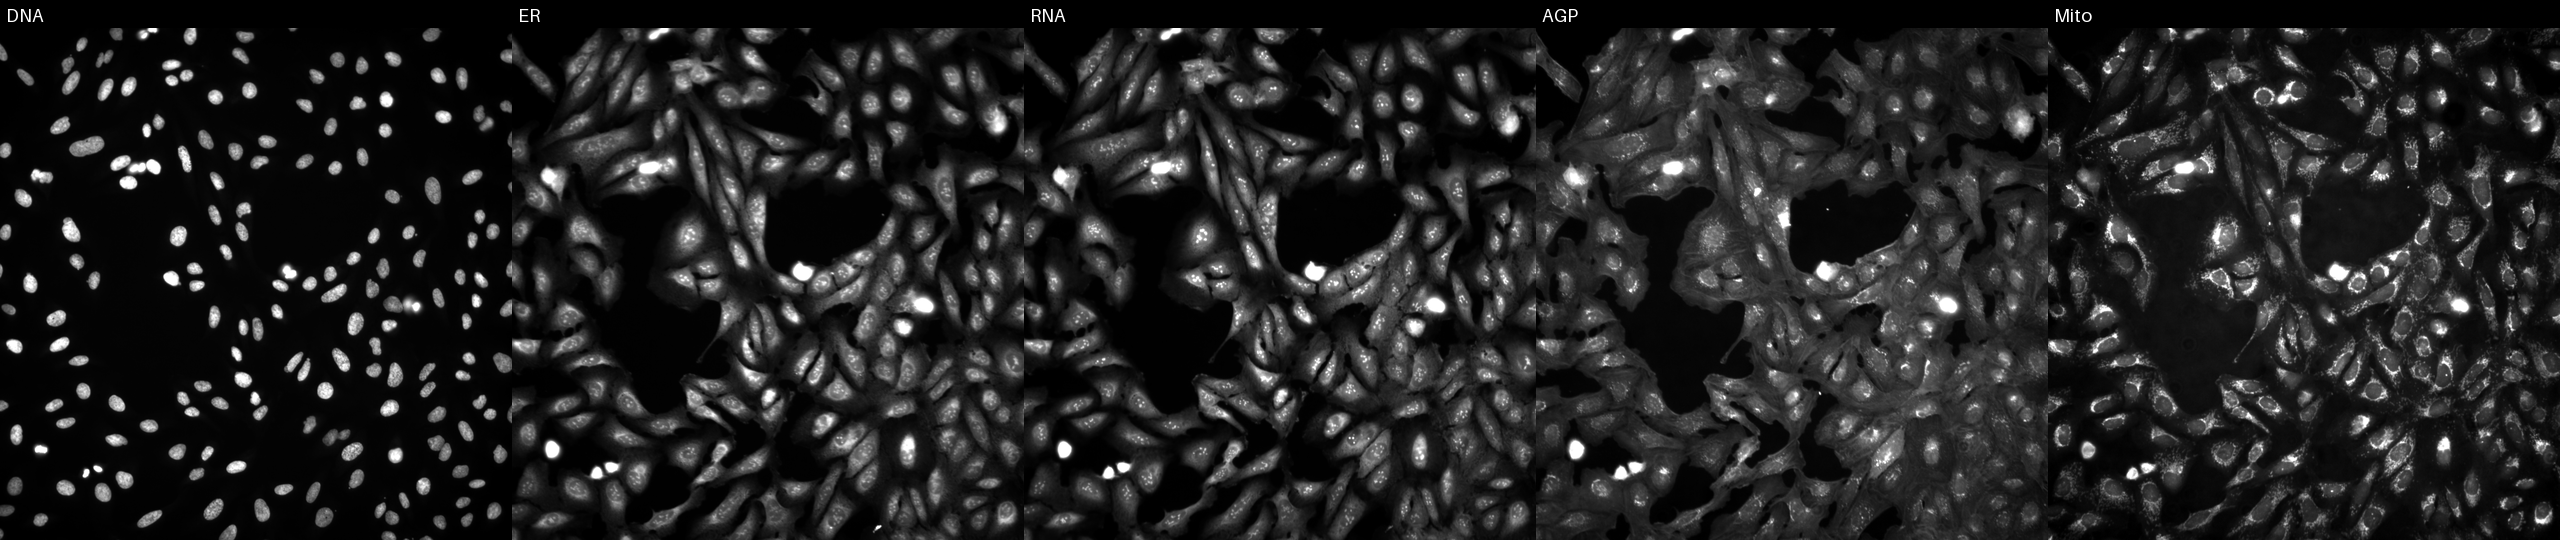
High-content fluorescence microscopy (Cell Painting). Cell line: U2OS. Perturbation: untreated (empty-well control) (JUMP id JCP2022_999999). Panels show, left to right, Hoechst 33342, concanavalin A, SYTO 14, phalloidin and WGA, MitoTracker. Source 4, plate BR00124793, well G10.